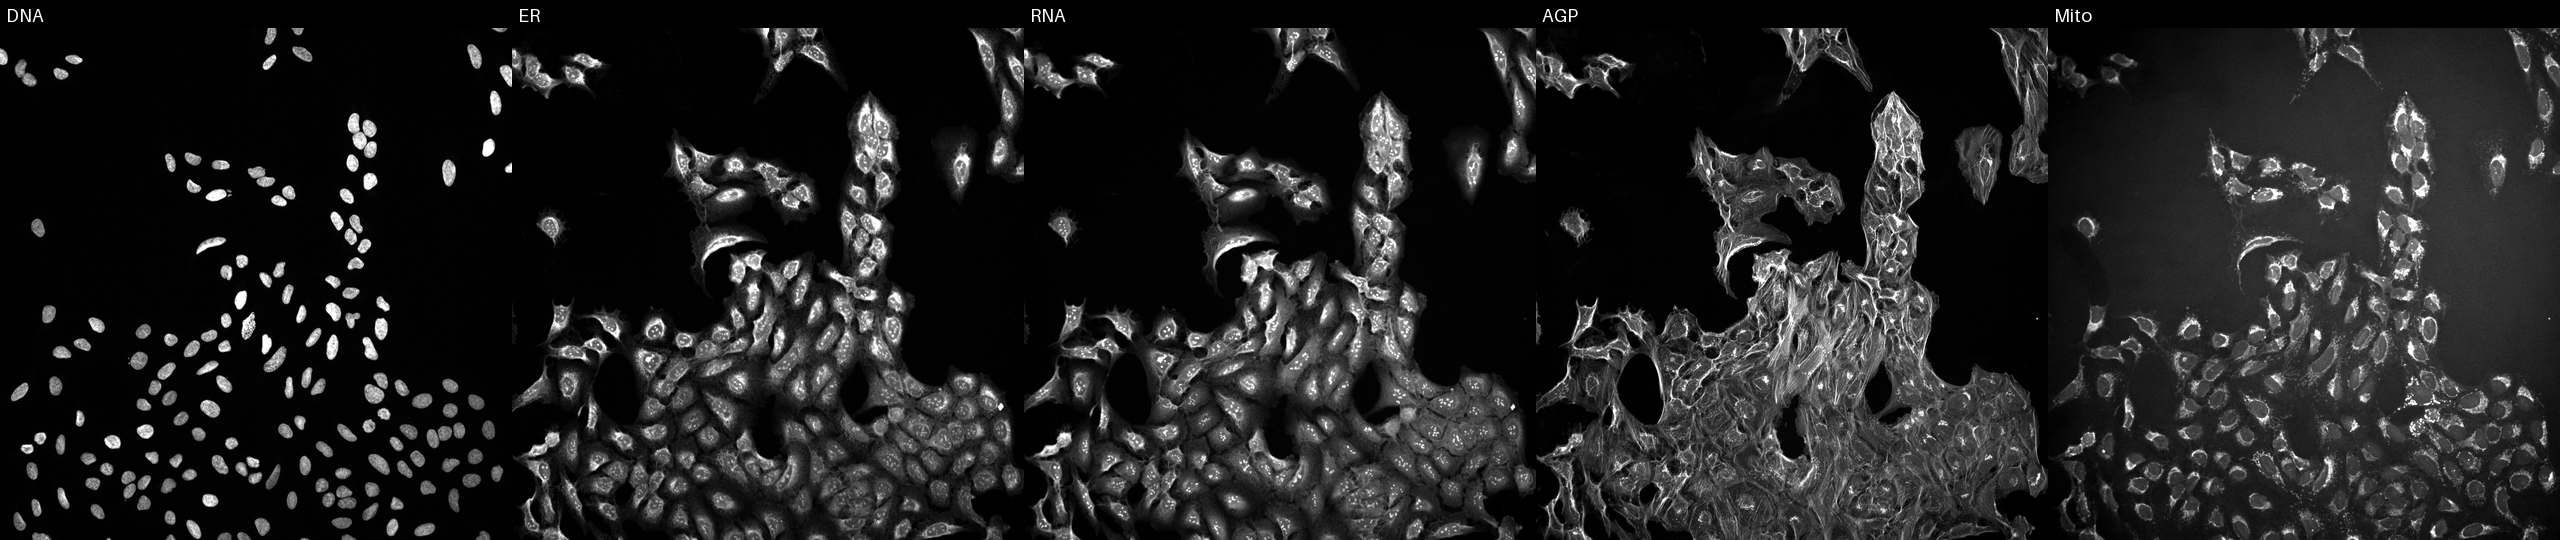
High-content fluorescence microscopy (Cell Painting). Cell line: U2OS. Perturbation: treated with a small-molecule compound (JUMP id JCP2022_113600). From left to right: DNA, ER, RNA, AGP, and Mito.